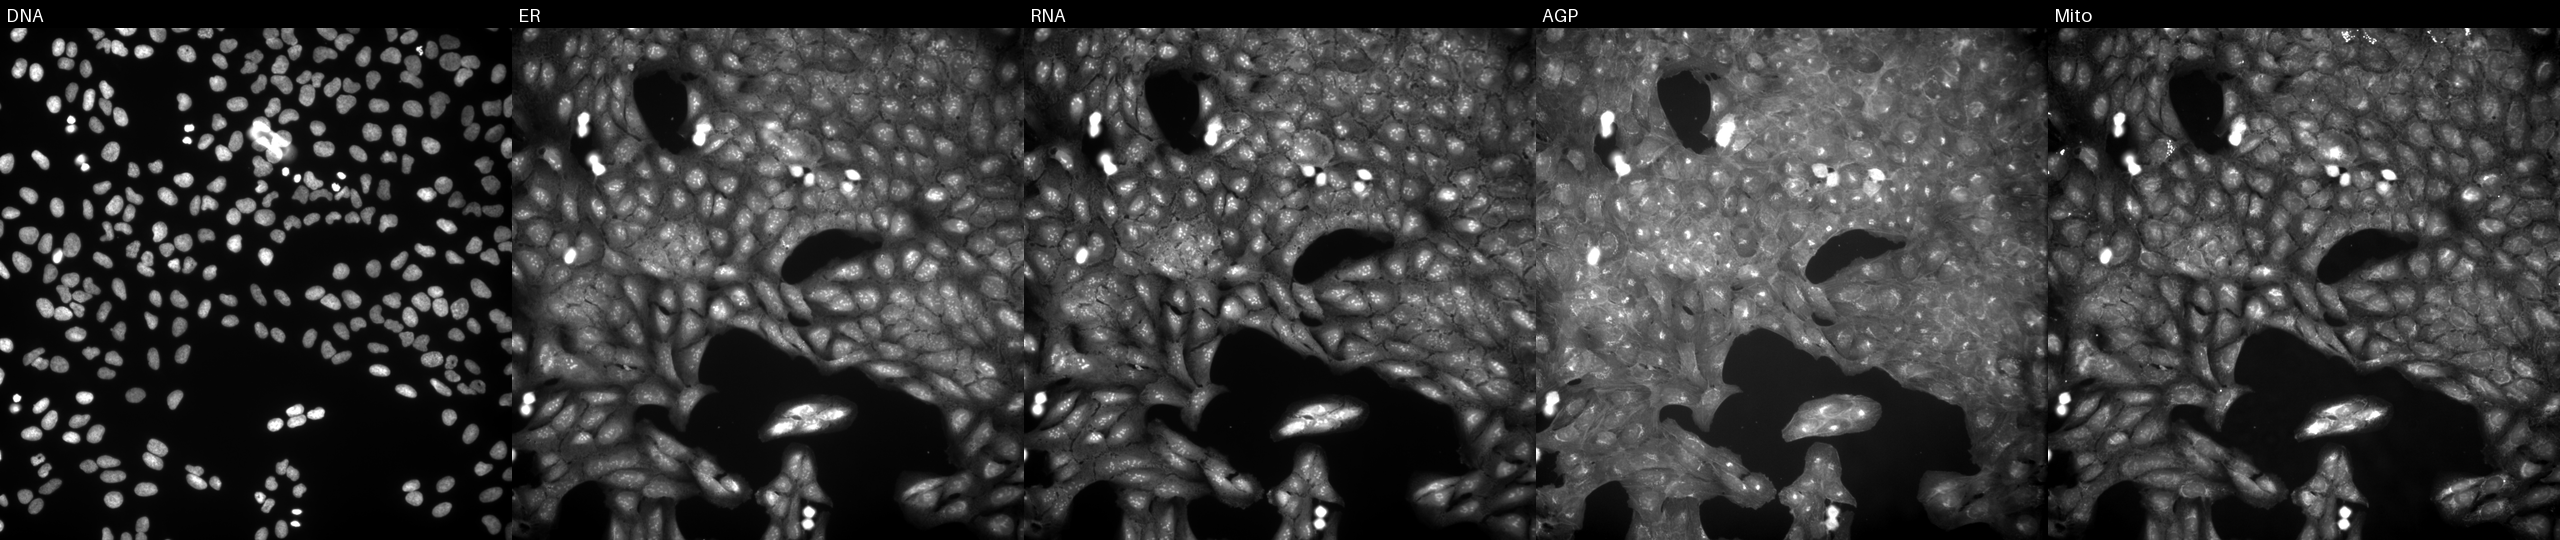
U2OS cells, Cell Painting assay, treated with a small-molecule compound. Channels (left→right): DNA (nuclei); ER (endoplasmic reticulum); RNA (nucleoli and cytoplasmic RNA); AGP (actin cytoskeleton, Golgi, and plasma membrane); Mito (mitochondria). Each panel is percentile-stretched 16-bit fluorescence.